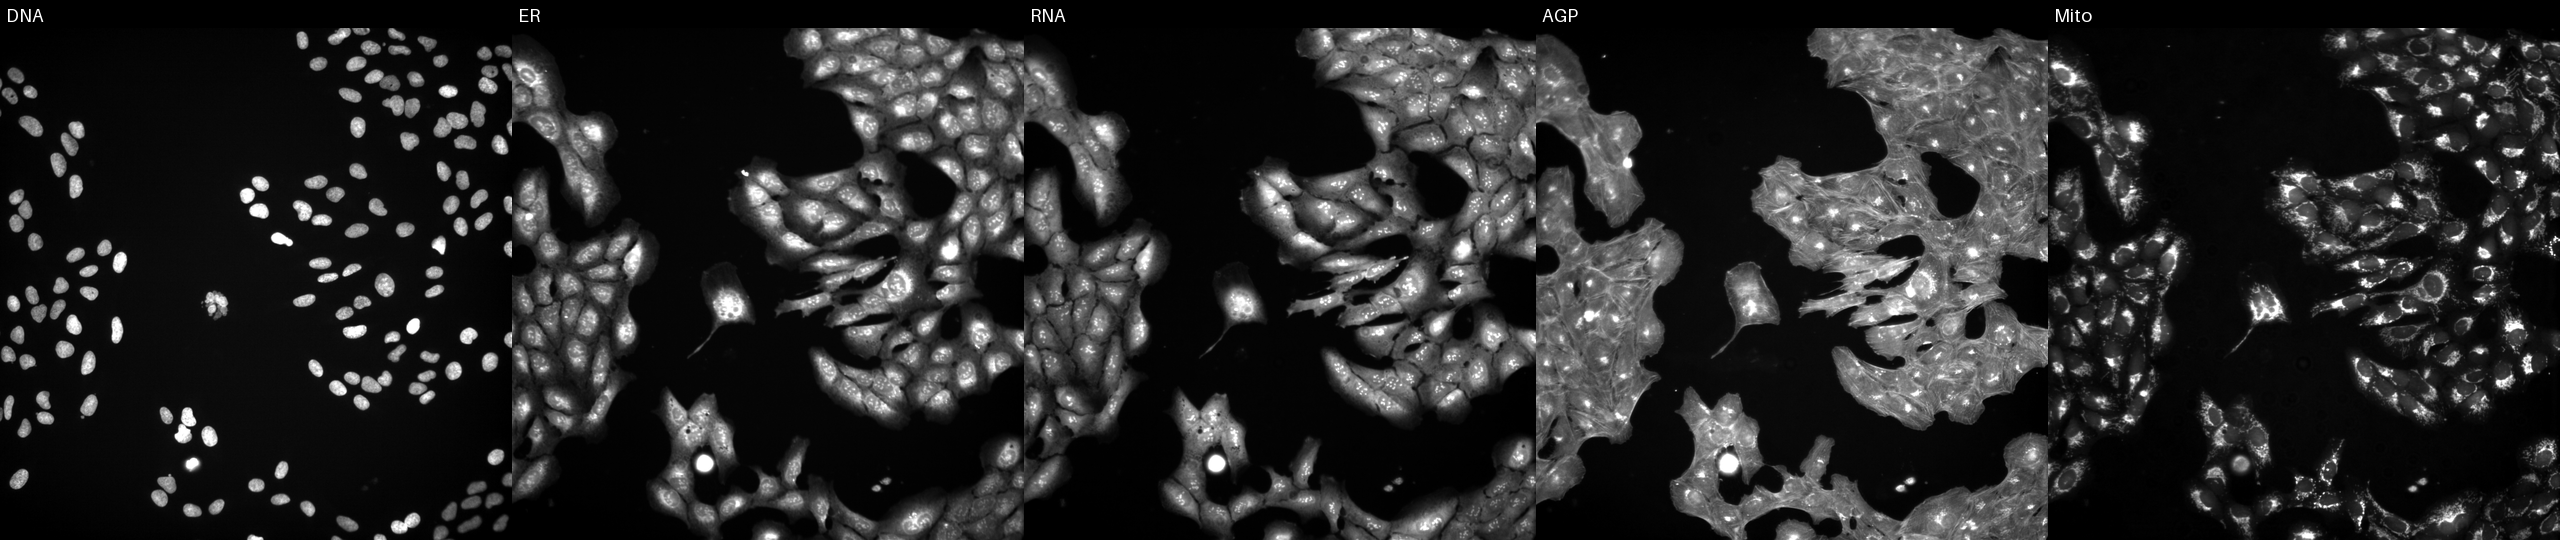
This image strip shows the five Cell Painting channels for a single field of U2OS cells treated with DMSO vehicle only (negative control) (JUMP id JCP2022_033924). The five panels, left to right, show DNA (nuclei); ER (endoplasmic reticulum); RNA (nucleoli and cytoplasmic RNA); AGP (actin cytoskeleton, Golgi, and plasma membrane); Mito (mitochondria). Source 3, plate JCPQC051, well G04.